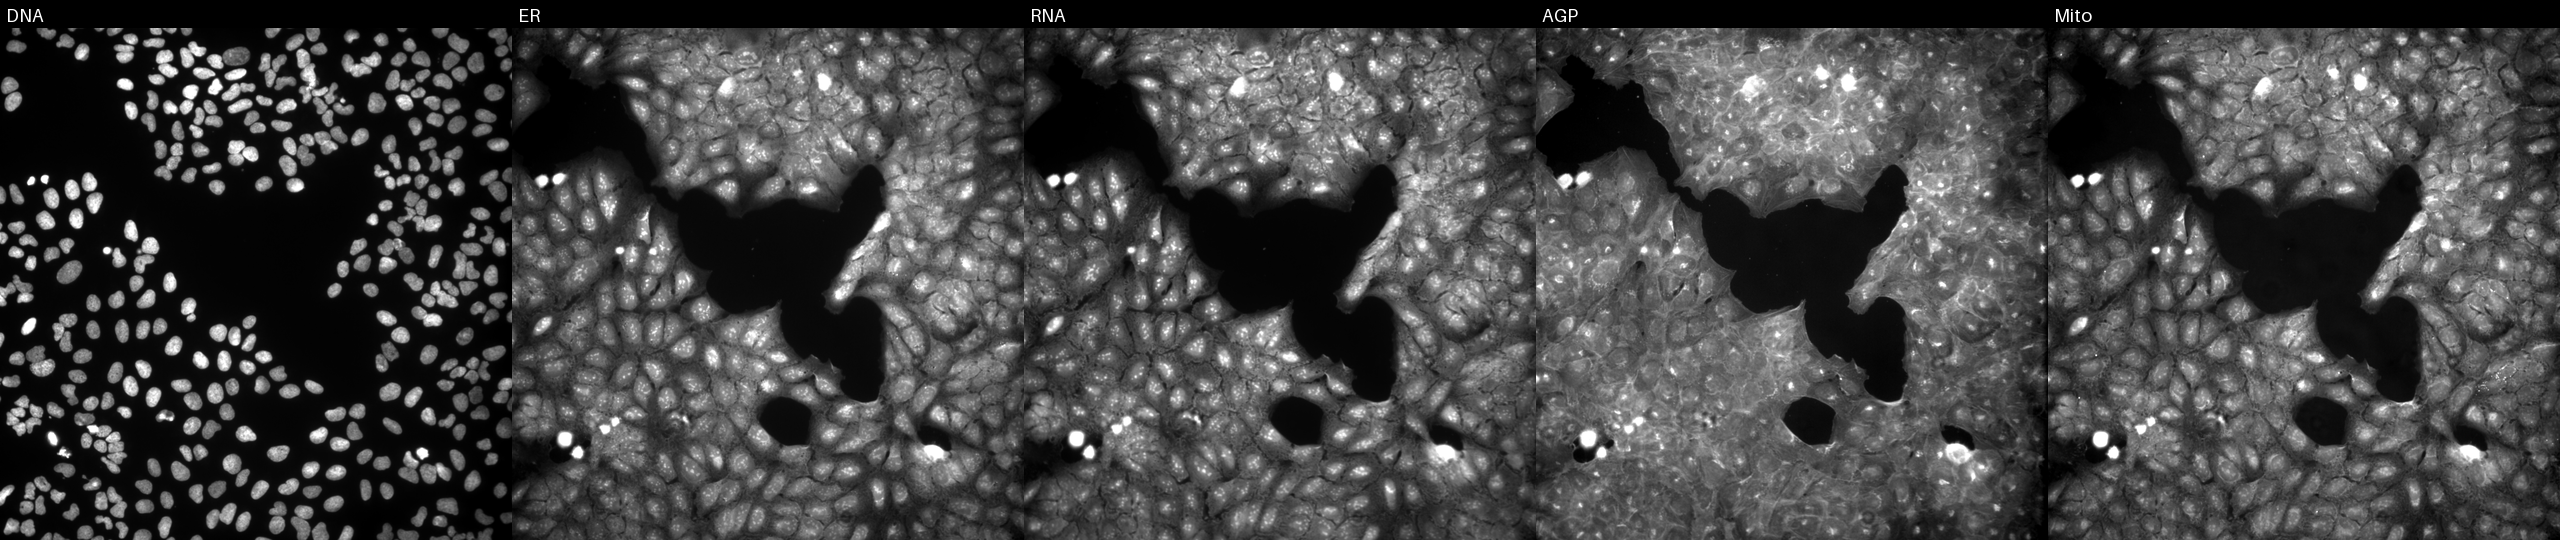
High-content fluorescence microscopy (Cell Painting). Cell line: U2OS. Perturbation: treated with a small-molecule compound (InChIKey YBOZRPPSBVIHGJ-UHFFFAOYSA-N) (JUMP id JCP2022_107424). Panels show, left to right, DNA (nuclei); ER (endoplasmic reticulum); RNA (nucleoli and cytoplasmic RNA); AGP (actin cytoskeleton, Golgi, and plasma membrane); Mito (mitochondria).